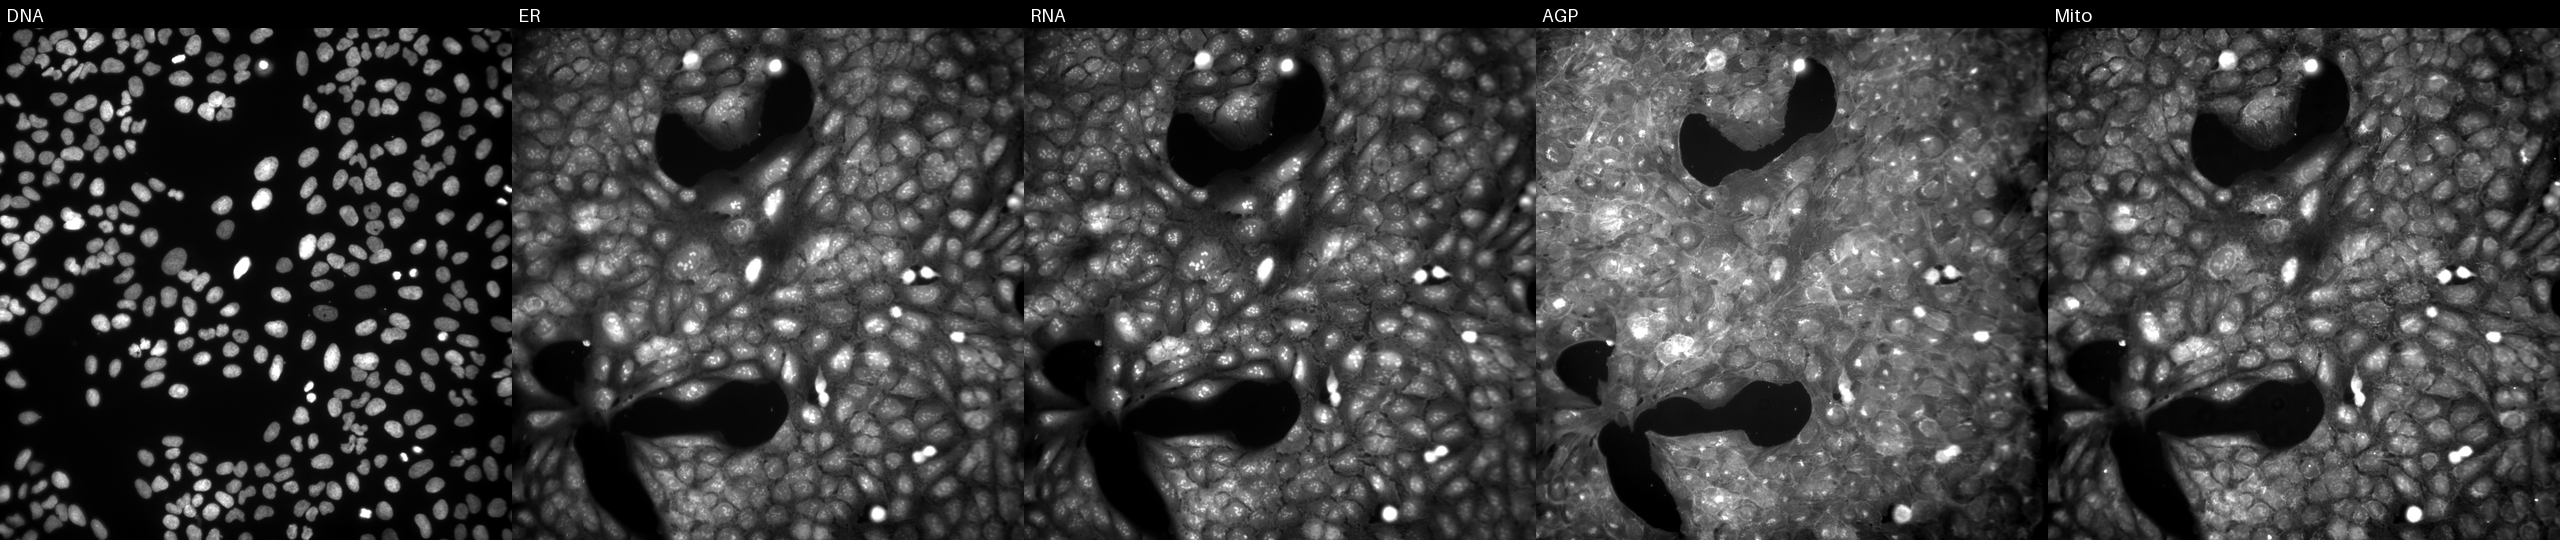
JUMP Cell Painting — COMPOUND plate. U2OS cells perturbed with a small-molecule compound (InChIKey NQBWNECTZUOWID-UHFFFAOYSA-N). From left to right: DNA (nuclei); ER (endoplasmic reticulum); RNA (nucleoli and cytoplasmic RNA); AGP (actin cytoskeleton, Golgi, and plasma membrane); Mito (mitochondria).